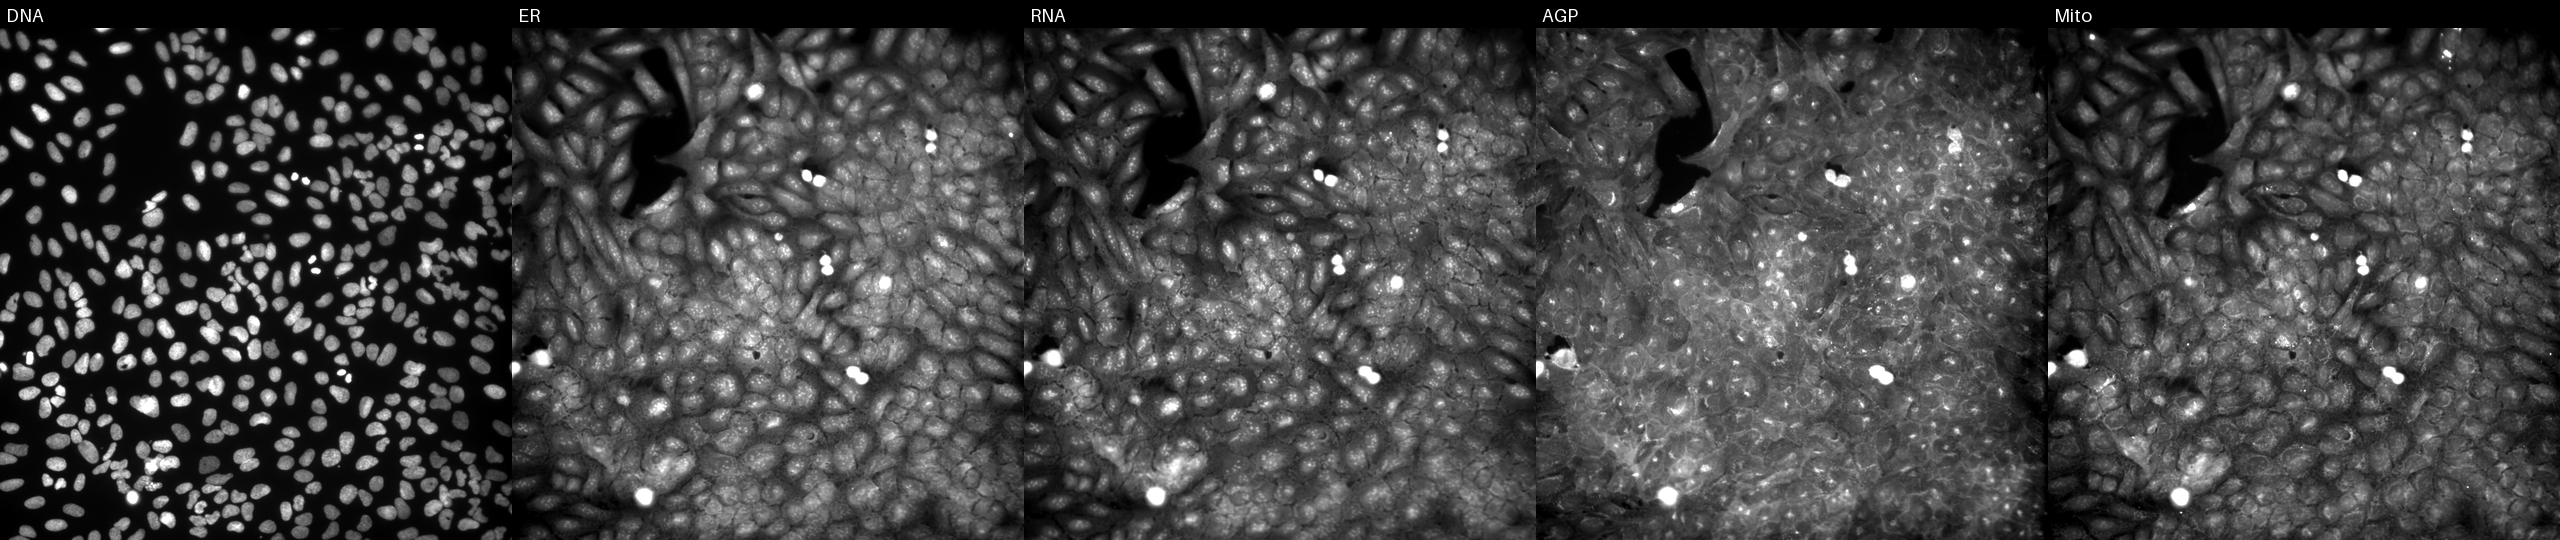
U2OS cells, Cell Painting assay, treated with a small-molecule compound (InChIKey VJWMTHKSCFHADK-UHFFFAOYSA-N) (JUMP id JCP2022_094441). Panels show, left to right, DNA (nuclei); ER (endoplasmic reticulum); RNA (nucleoli and cytoplasmic RNA); AGP (actin cytoskeleton, Golgi, and plasma membrane); Mito (mitochondria). Each panel is percentile-stretched 16-bit fluorescence. Source 9, plate GR00003381, well AD22.